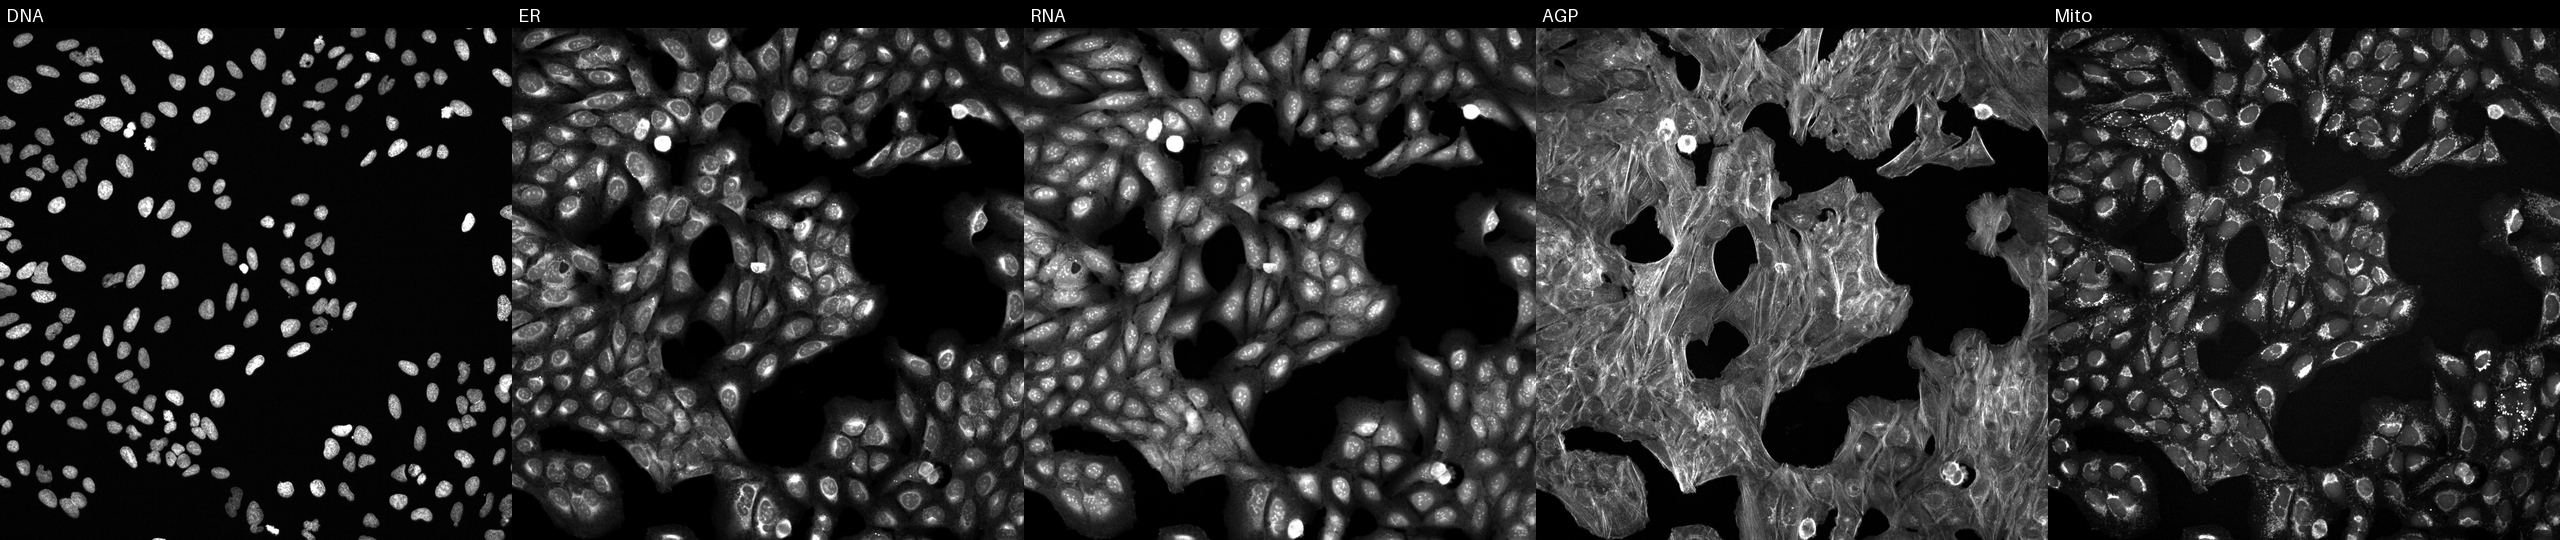
This image strip shows the five Cell Painting channels for a single field of U2OS cells treated with a small-molecule compound (InChIKey BYQWUNNNIIHDDK-UHFFFAOYSA-N) (JUMP id JCP2022_009532). From left to right: DNA (nuclei); ER (endoplasmic reticulum); RNA (nucleoli and cytoplasmic RNA); AGP (actin cytoskeleton, Golgi, and plasma membrane); Mito (mitochondria). Source 6, plate 110000293082, well I20.